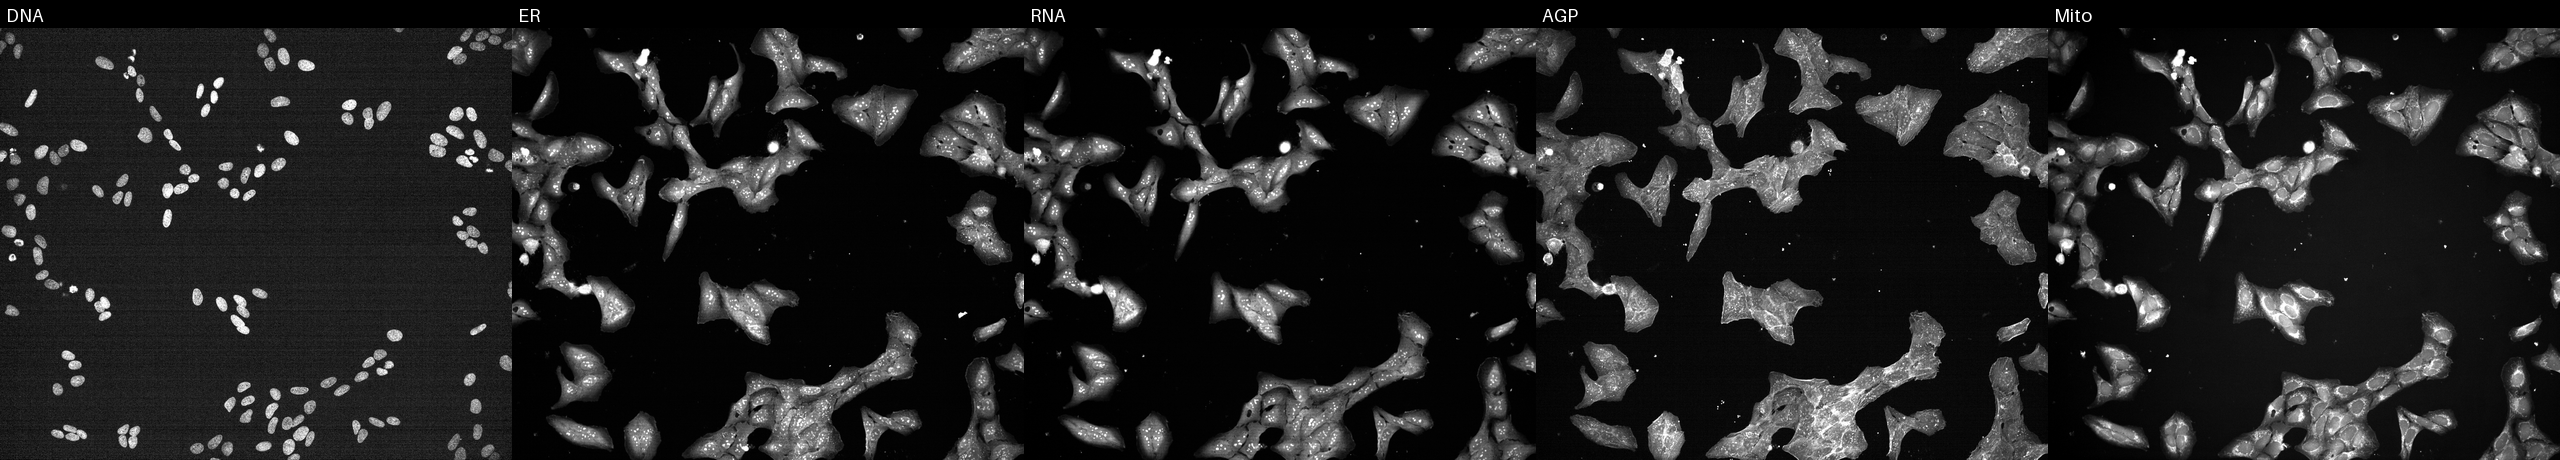
JUMP Cell Painting — TARGET2 plate. U2OS cells treated with a small-molecule compound (InChIKey WYWHKKSPHMUBEB-UHFFFAOYSA-N) [SMILES: N=c1[nH]c(=S)c2[nH]cnc2[nH]1]. From left to right: Hoechst 33342, concanavalin A, SYTO 14, phalloidin and WGA, MitoTracker.